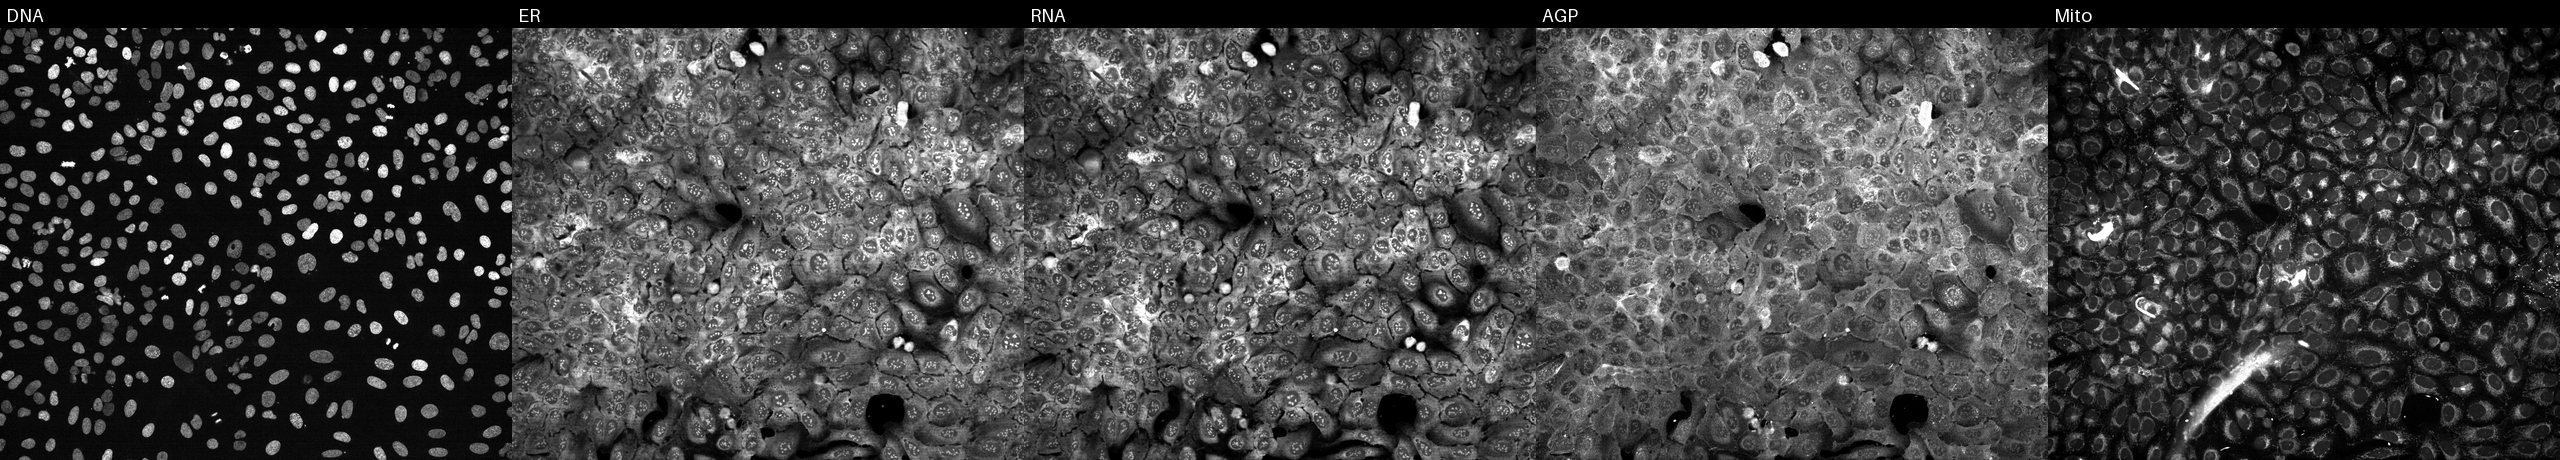
This image strip shows the five Cell Painting channels for a single field of U2OS cells CRISPR-edited to disrupt SLC2A1. Channels (left→right): DNA, ER, RNA, AGP, and Mito.